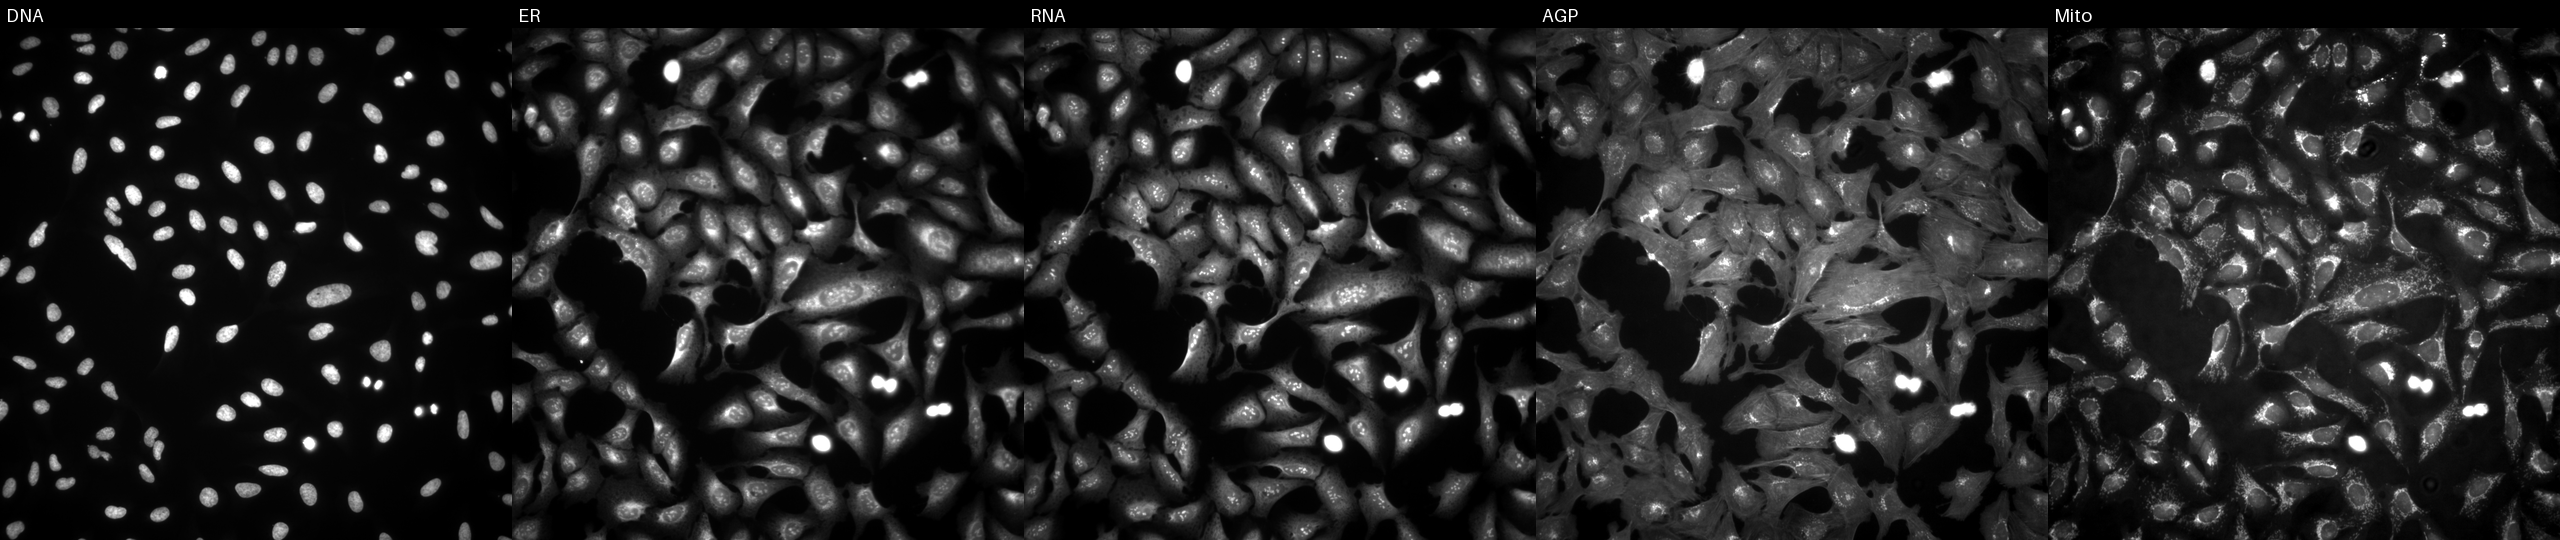
Five-channel Cell Painting image of U2OS cells transduced with a failed ORF construct (JUMP BAD CONSTRUCT marker). From left to right: Hoechst 33342, concanavalin A, SYTO 14, phalloidin and WGA, MitoTracker.